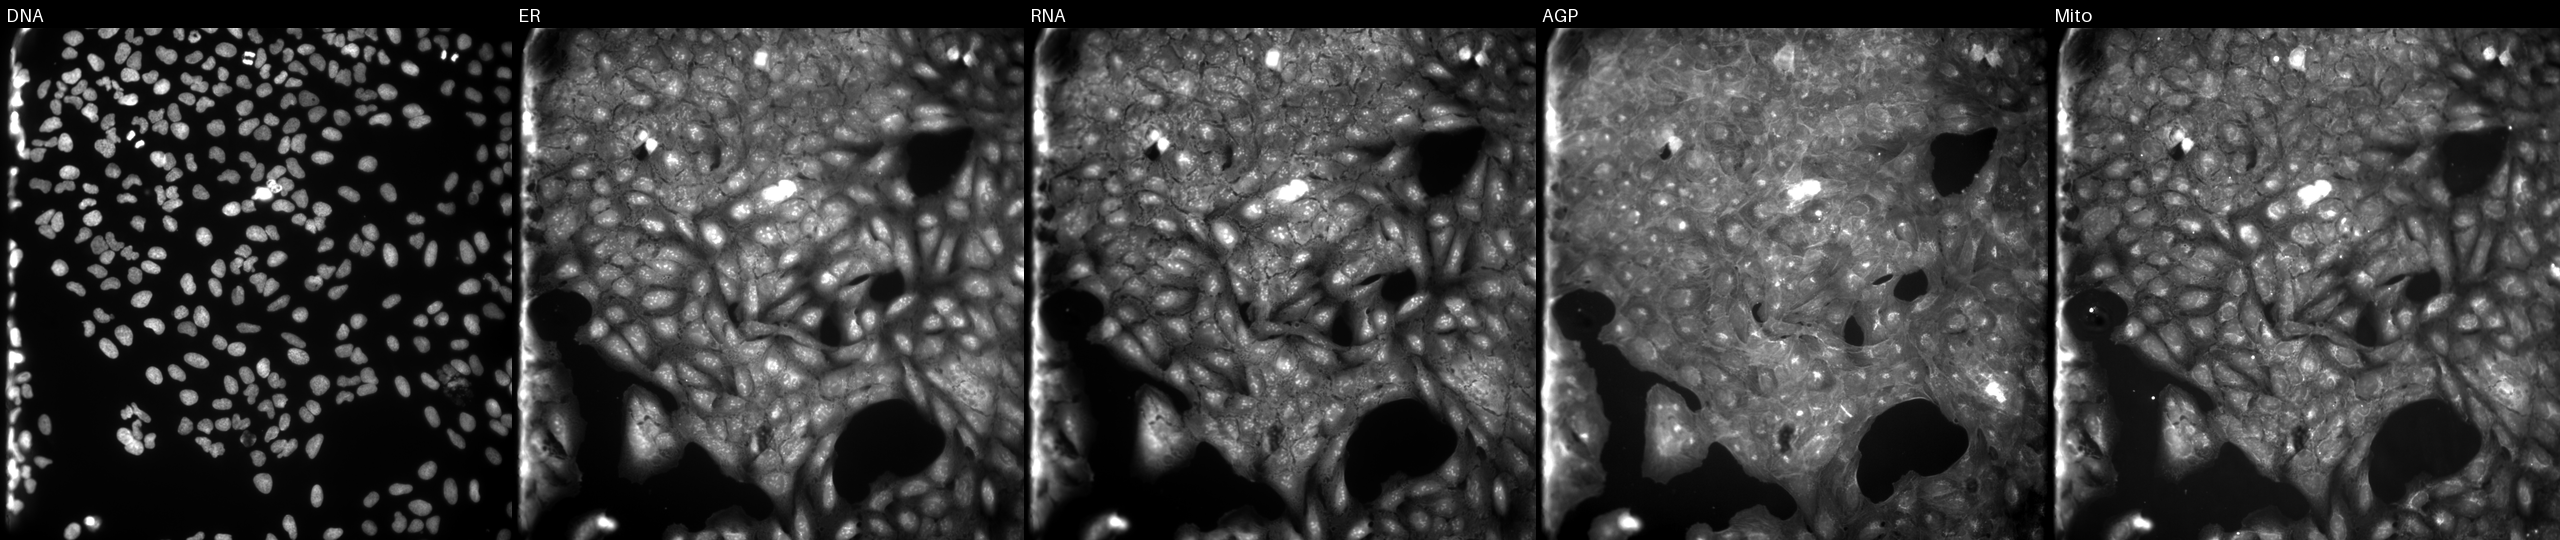
Five-channel Cell Painting image of U2OS cells treated with DMSO vehicle only (negative control) (JUMP id JCP2022_033924). Panels show, left to right, DNA (nuclei); ER (endoplasmic reticulum); RNA (nucleoli and cytoplasmic RNA); AGP (actin cytoskeleton, Golgi, and plasma membrane); Mito (mitochondria).